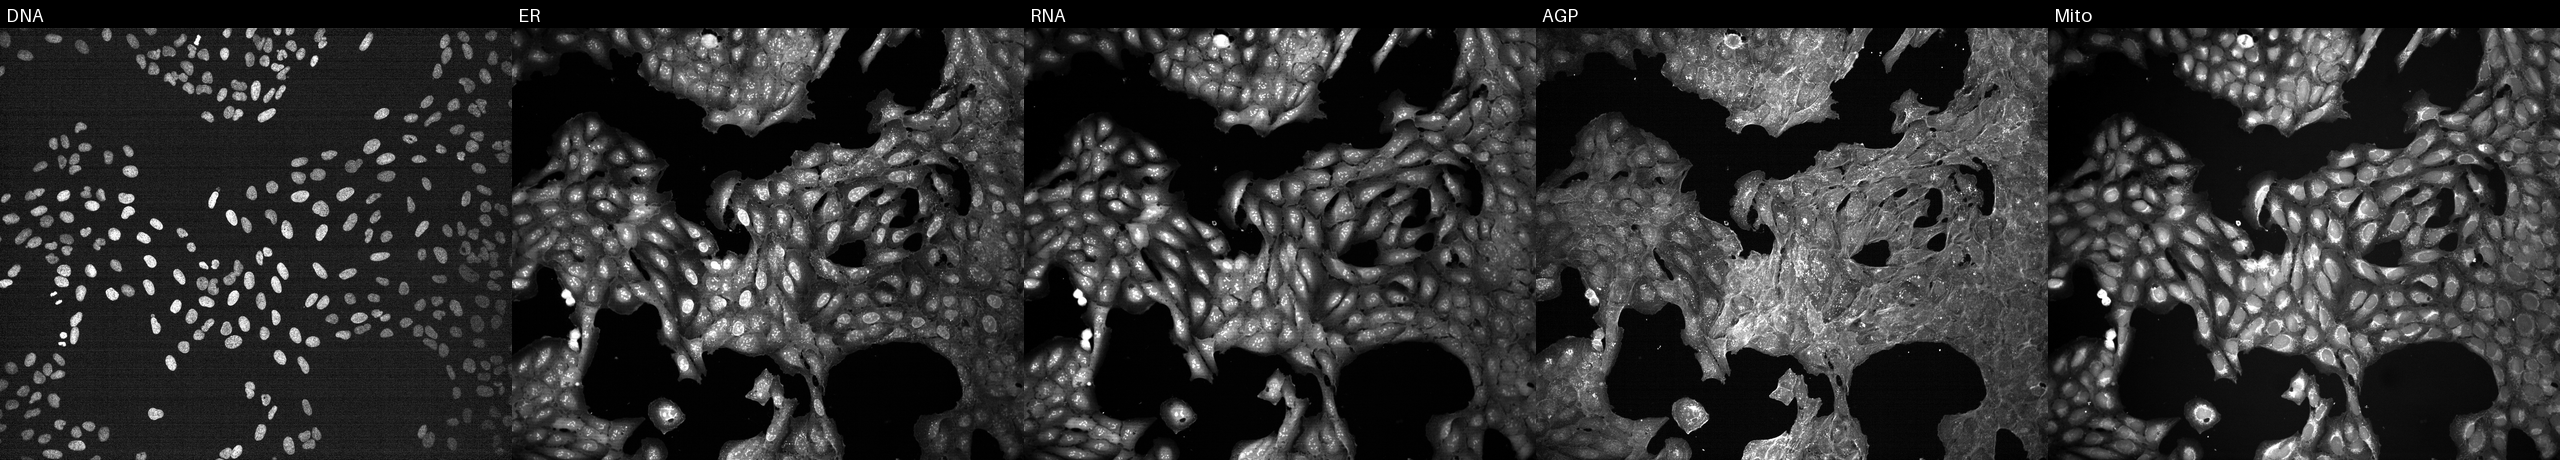
The five panels, left to right, show DNA, ER, RNA, AGP, and Mito. U2OS osteosarcoma cells treated with DMSO vehicle only (negative control) (JUMP id JCP2022_033924). Cell Painting assay, JUMP-CP dataset.